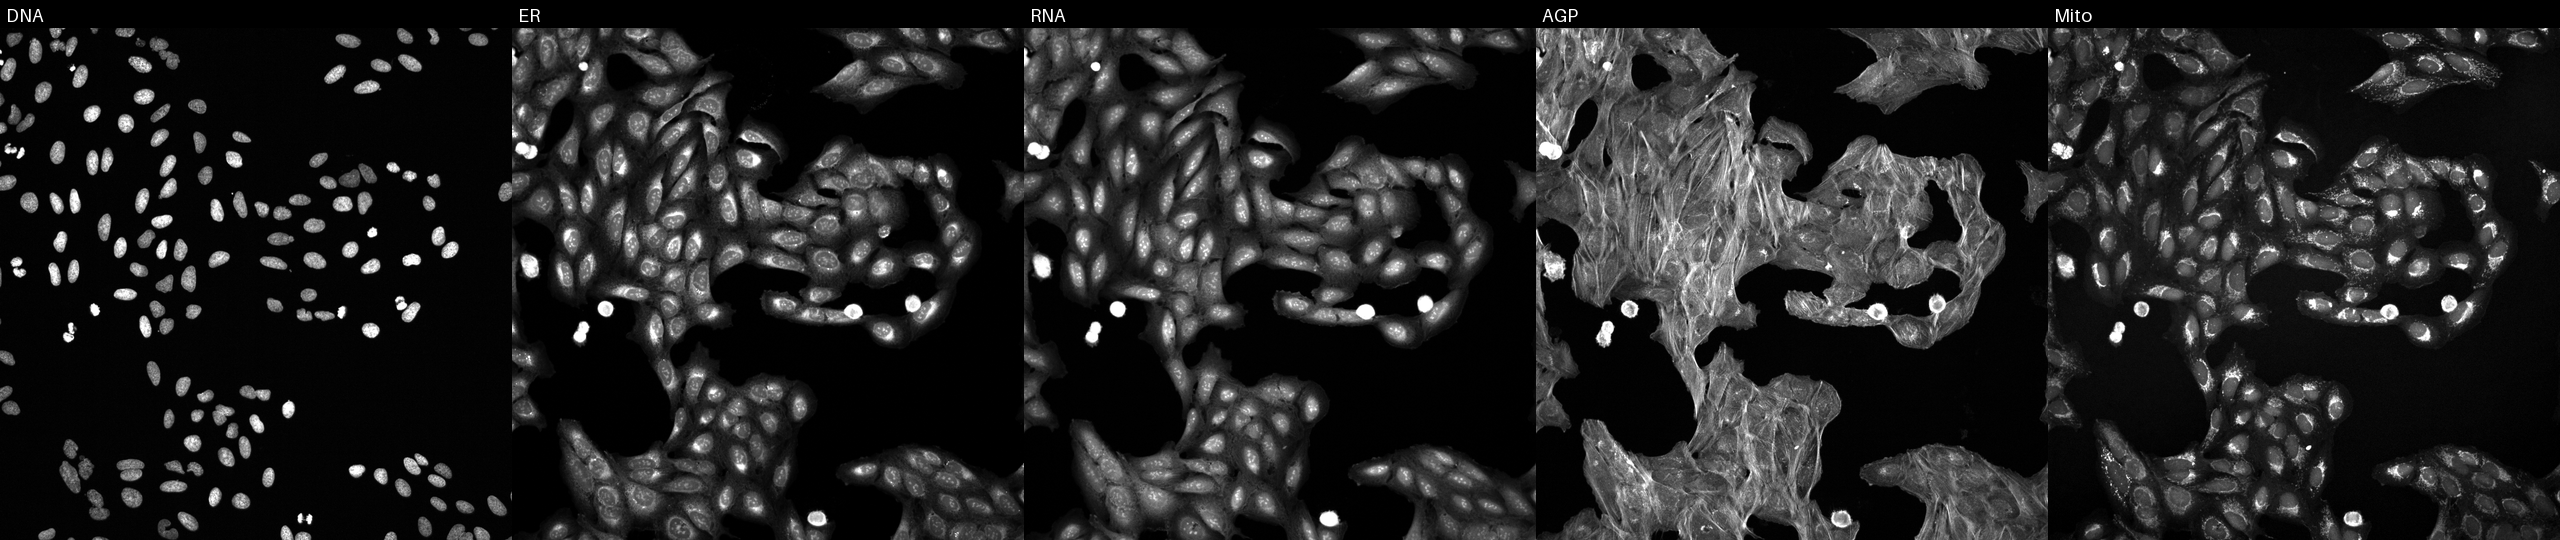
U2OS cells, Cell Painting assay, treated with DMSO vehicle only (negative control) (JUMP id JCP2022_033924). Channels (left→right): DNA, ER, RNA, AGP, and Mito. Each panel is percentile-stretched 16-bit fluorescence. Source 6, plate 110000293093, well M21.